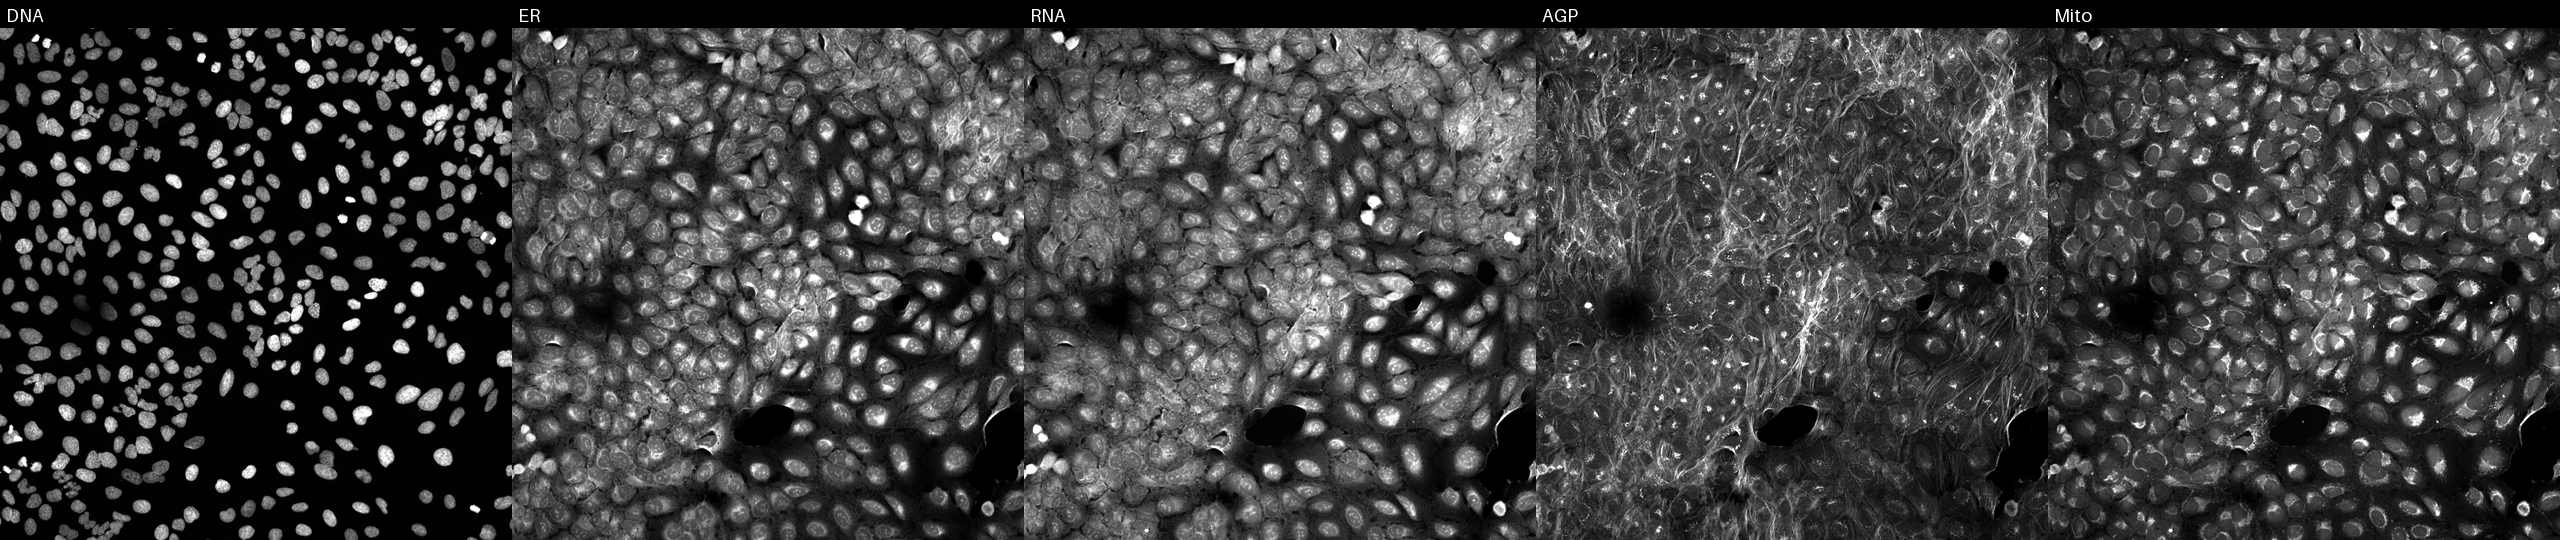
From left to right: Hoechst 33342, concanavalin A, SYTO 14, phalloidin and WGA, MitoTracker. U2OS osteosarcoma cells exposed to a small-molecule compound (InChIKey NHXLMOGPVYXJNR-UHFFFAOYSA-N). Cell Painting assay, JUMP-CP dataset. Source 5, plate ACPJUM051, well O24.